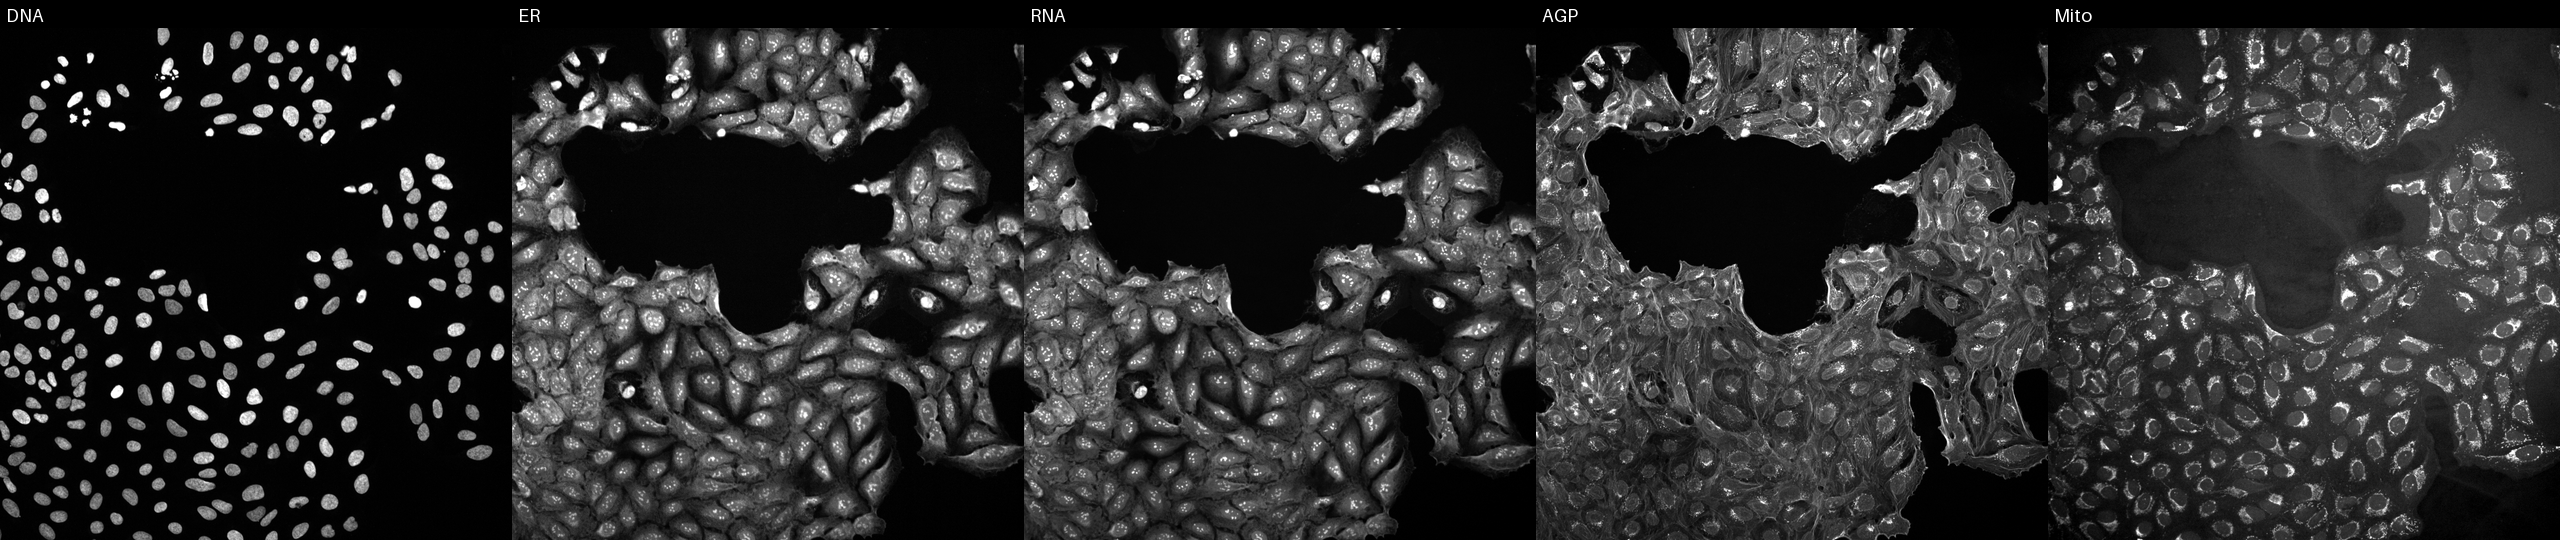
From left to right: DNA (nuclei); ER (endoplasmic reticulum); RNA (nucleoli and cytoplasmic RNA); AGP (actin cytoskeleton, Golgi, and plasma membrane); Mito (mitochondria). U2OS osteosarcoma cells exposed to a small-molecule compound (InChIKey YJXZIVYUEWLXIY-UHFFFAOYSA-N). Cell Painting assay, JUMP-CP dataset.